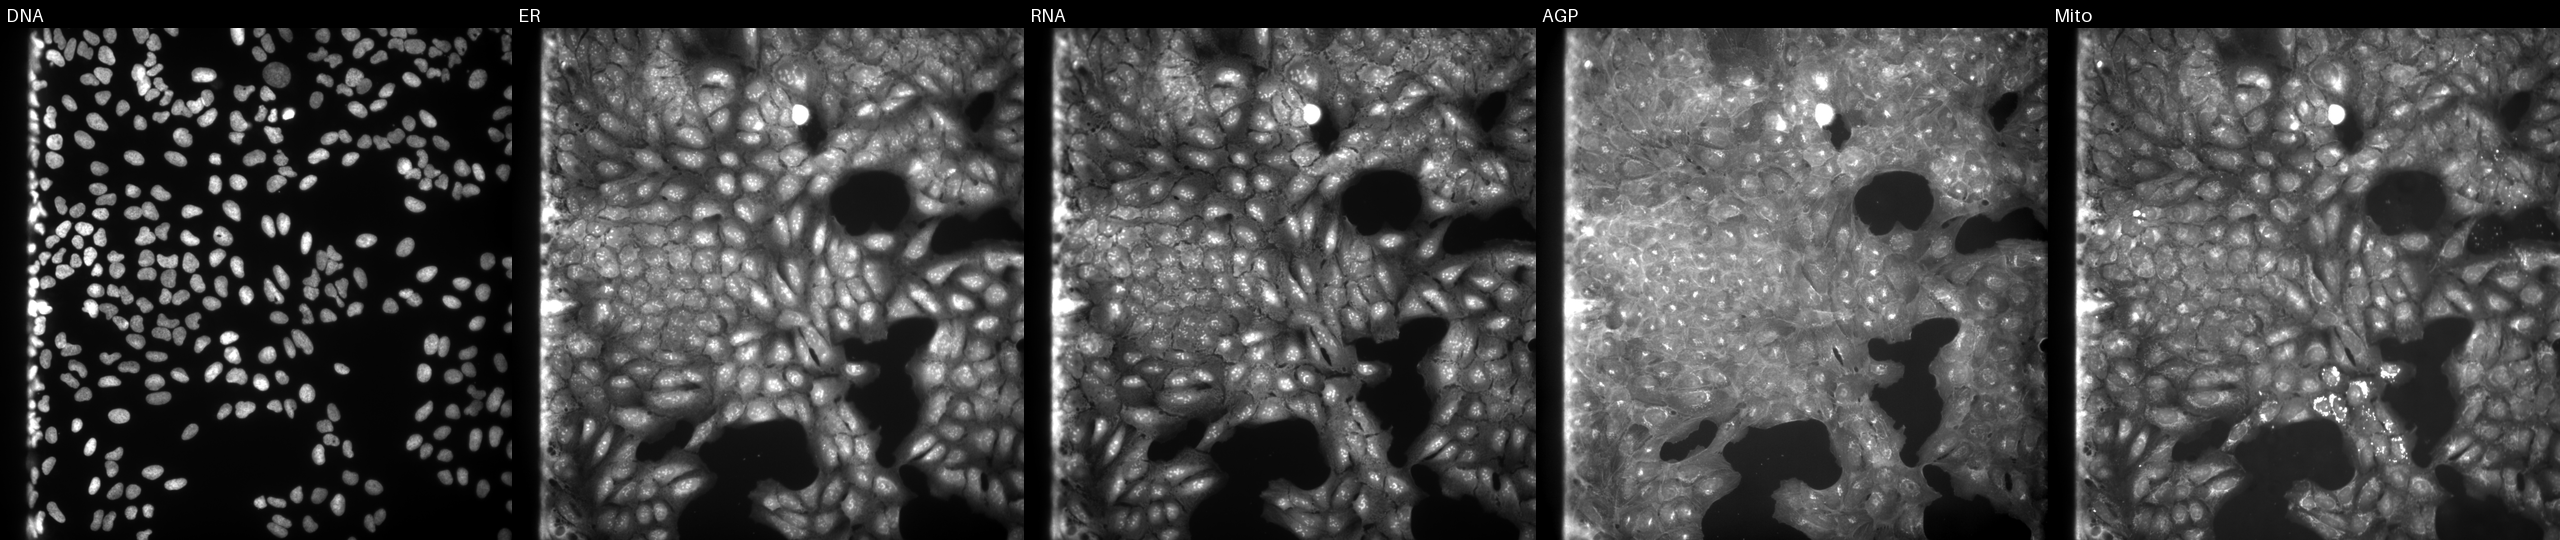
High-content fluorescence microscopy (Cell Painting). Cell line: U2OS. Perturbation: perturbed with a small-molecule compound (InChIKey QVXBMWPAYUCPFT-UHFFFAOYSA-N). The five panels, left to right, show DNA, ER, RNA, AGP, and Mito. Source 9, plate GR00003382, well F09.